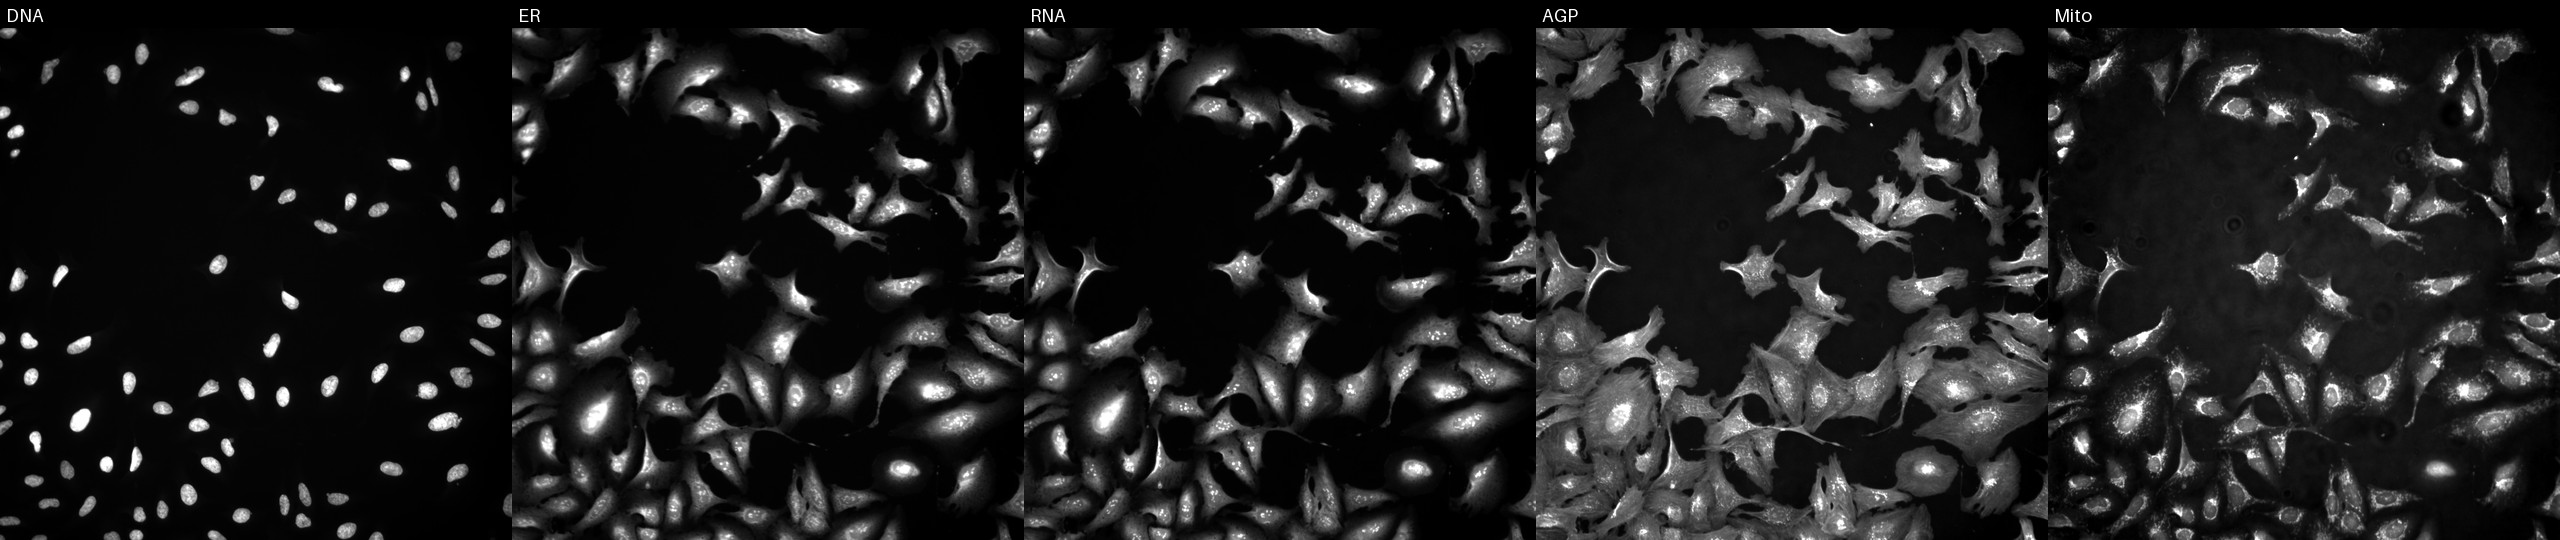
High-content fluorescence microscopy (Cell Painting). Cell line: U2OS. Perturbation: transduced with an ORF construct for UHMK1 (JUMP id JCP2022_914247). From left to right: DNA (nuclei); ER (endoplasmic reticulum); RNA (nucleoli and cytoplasmic RNA); AGP (actin cytoskeleton, Golgi, and plasma membrane); Mito (mitochondria). Source 4, plate BR00123945, well E05.